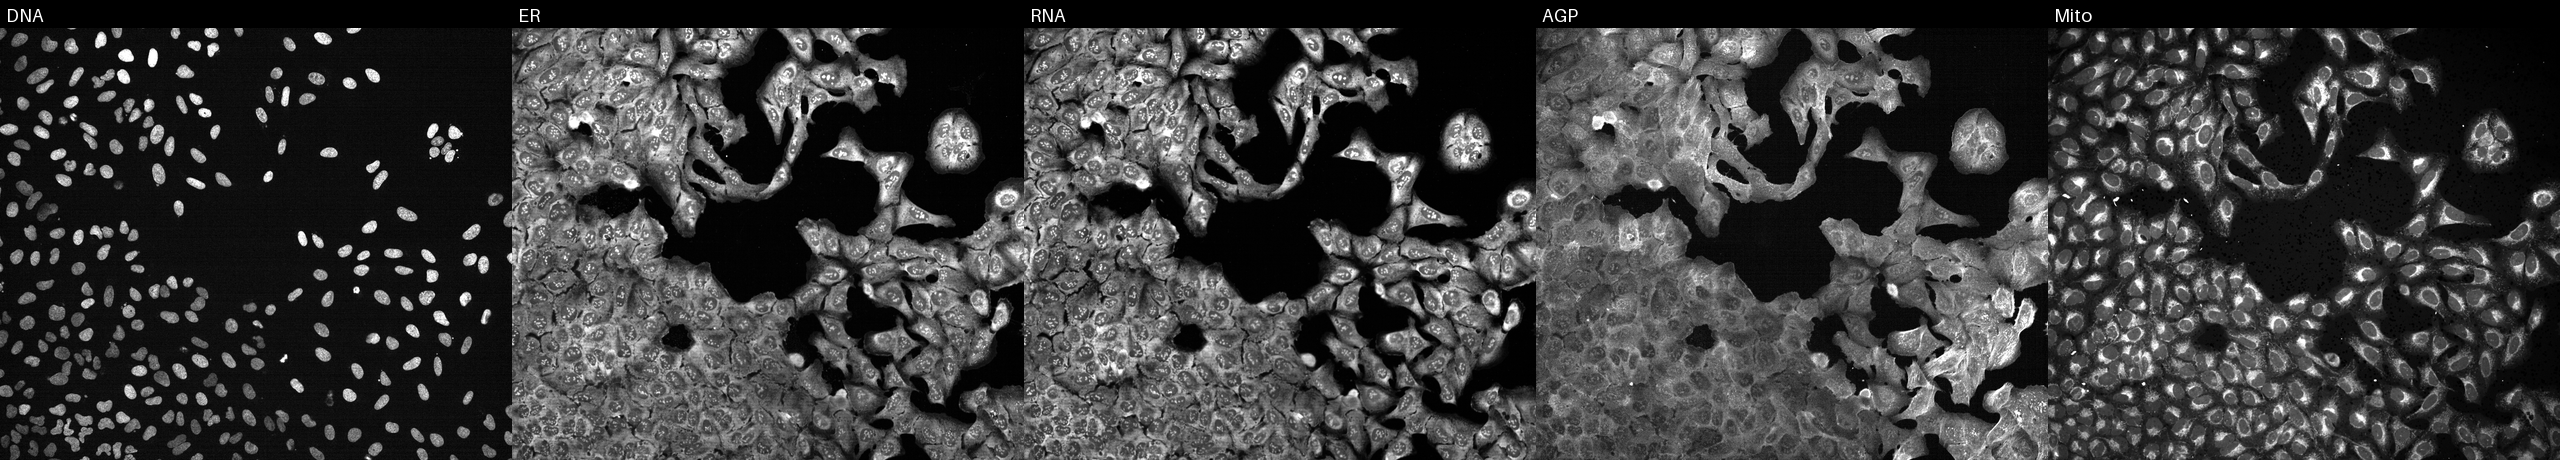
High-content fluorescence microscopy (Cell Painting). Cell line: U2OS. Perturbation: following CRISPR knockout of ANG (JUMP id JCP2022_800453). The five panels, left to right, show Hoechst 33342, concanavalin A, SYTO 14, phalloidin and WGA, MitoTracker.